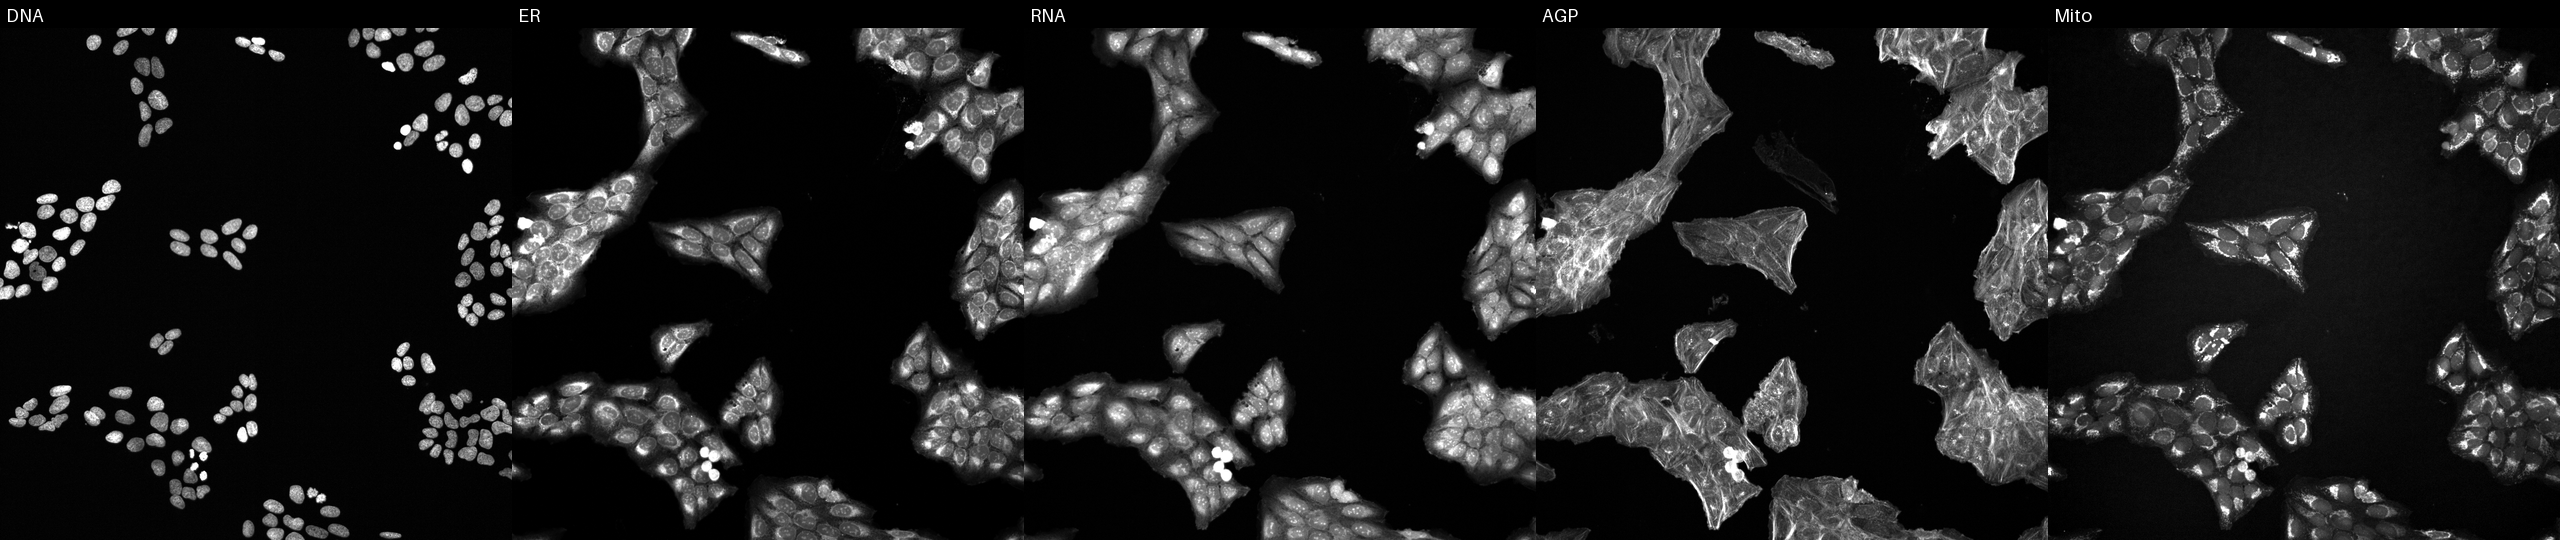
JUMP Cell Painting — TARGET2 plate. U2OS cells treated with a small-molecule compound (InChIKey ZVPDNRVYHLRXLX-UHFFFAOYSA-N) (JUMP id JCP2022_115963). Panels show, left to right, Hoechst 33342, concanavalin A, SYTO 14, phalloidin and WGA, MitoTracker.